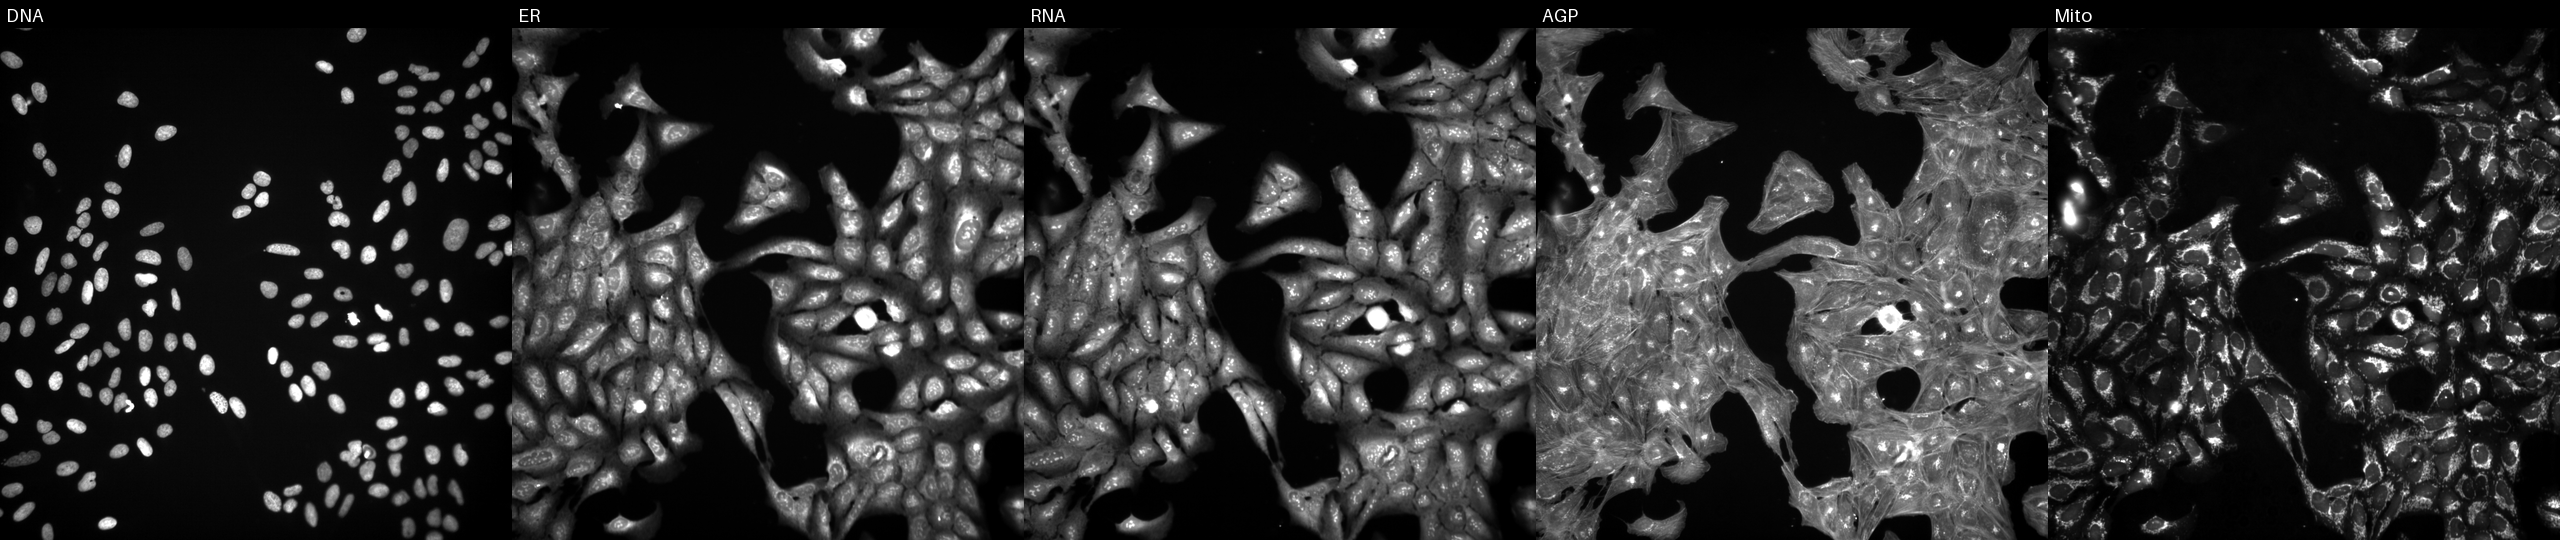
JUMP Cell Painting — TARGET2 plate. U2OS cells exposed to a small-molecule compound (InChIKey ZMUSCGJNJYXJBP-UHFFFAOYSA-N) (JUMP id JCP2022_114322). Panels show, left to right, Hoechst 33342, concanavalin A, SYTO 14, phalloidin and WGA, MitoTracker.